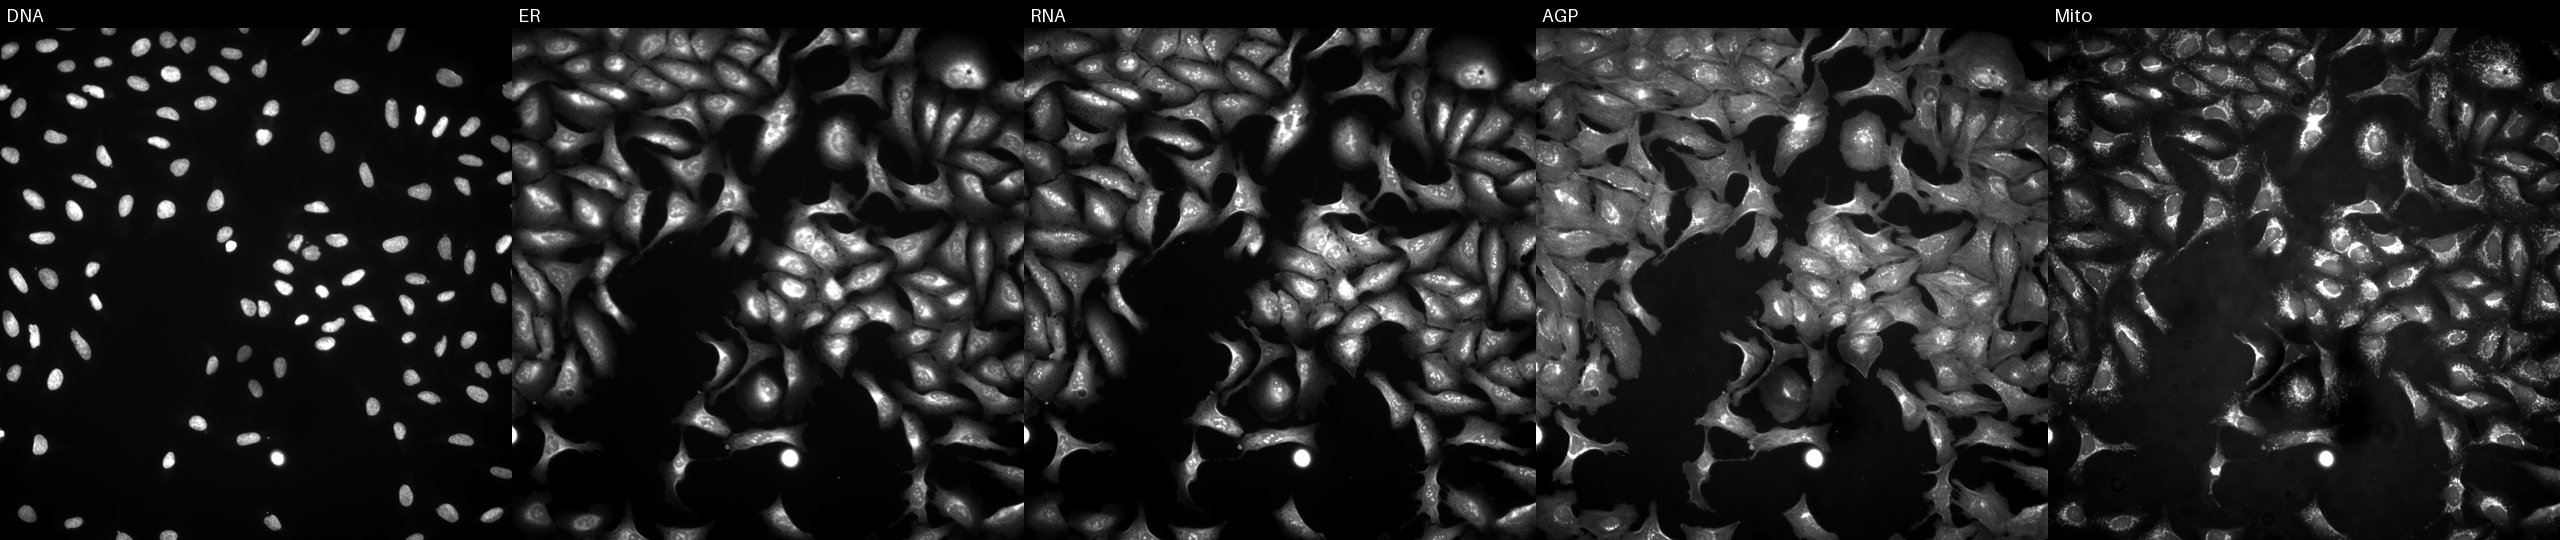
This image strip shows the five Cell Painting channels for a single field of U2OS cells transduced with an ORF construct for IL4I1 (JUMP id JCP2022_915095). Panels show, left to right, Hoechst 33342, concanavalin A, SYTO 14, phalloidin and WGA, MitoTracker.